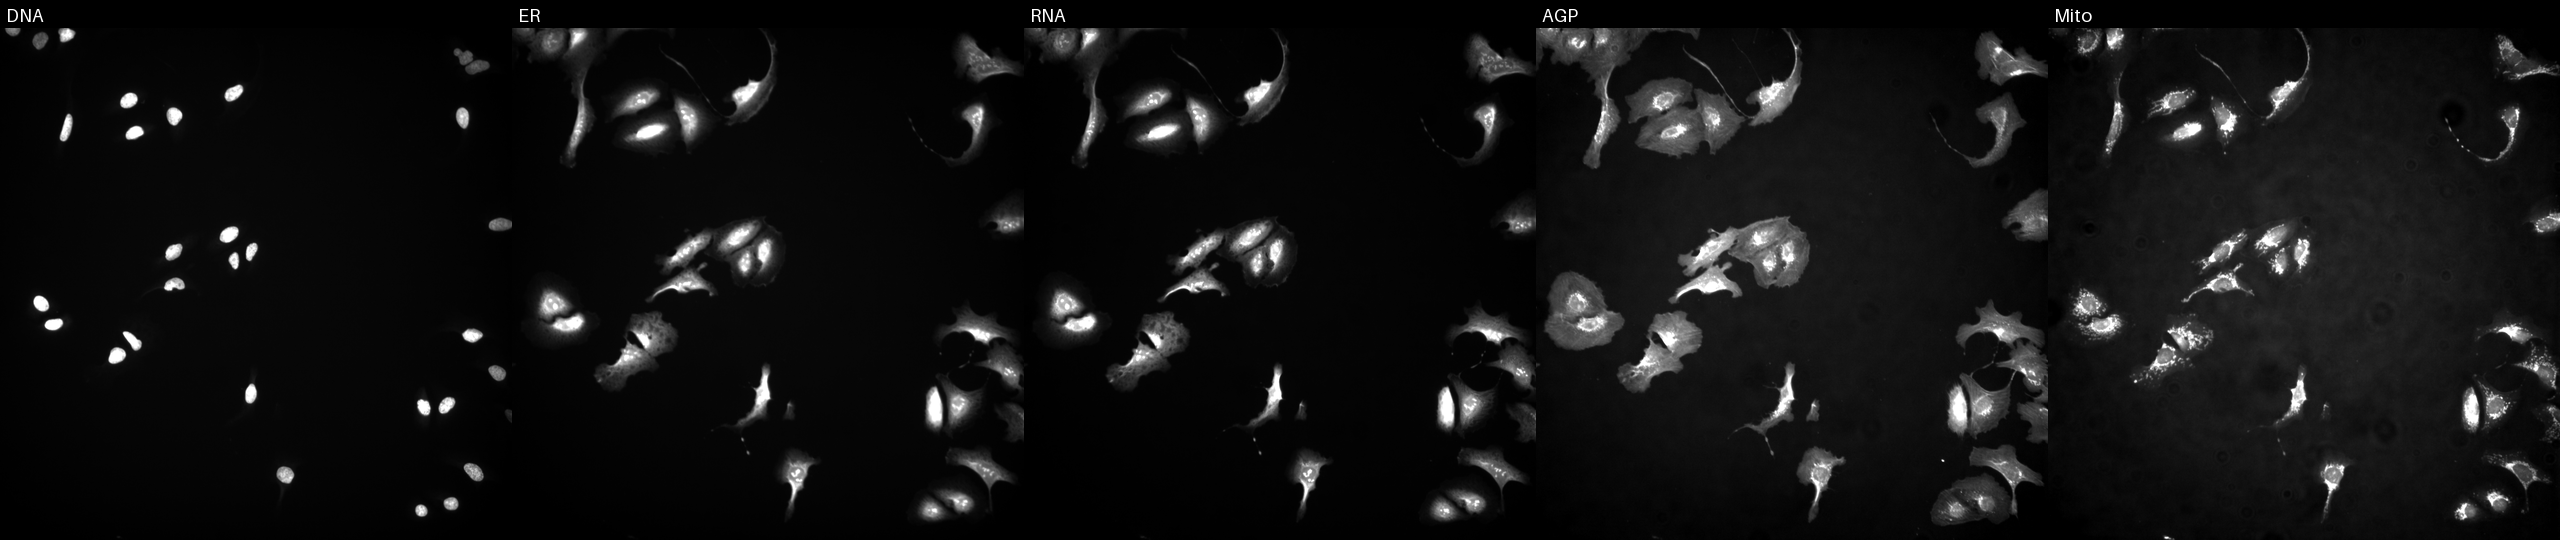
The five panels, left to right, show DNA (nuclei); ER (endoplasmic reticulum); RNA (nucleoli and cytoplasmic RNA); AGP (actin cytoskeleton, Golgi, and plasma membrane); Mito (mitochondria). U2OS osteosarcoma cells transduced with an ORF construct for RAI1. Cell Painting assay, JUMP-CP dataset.